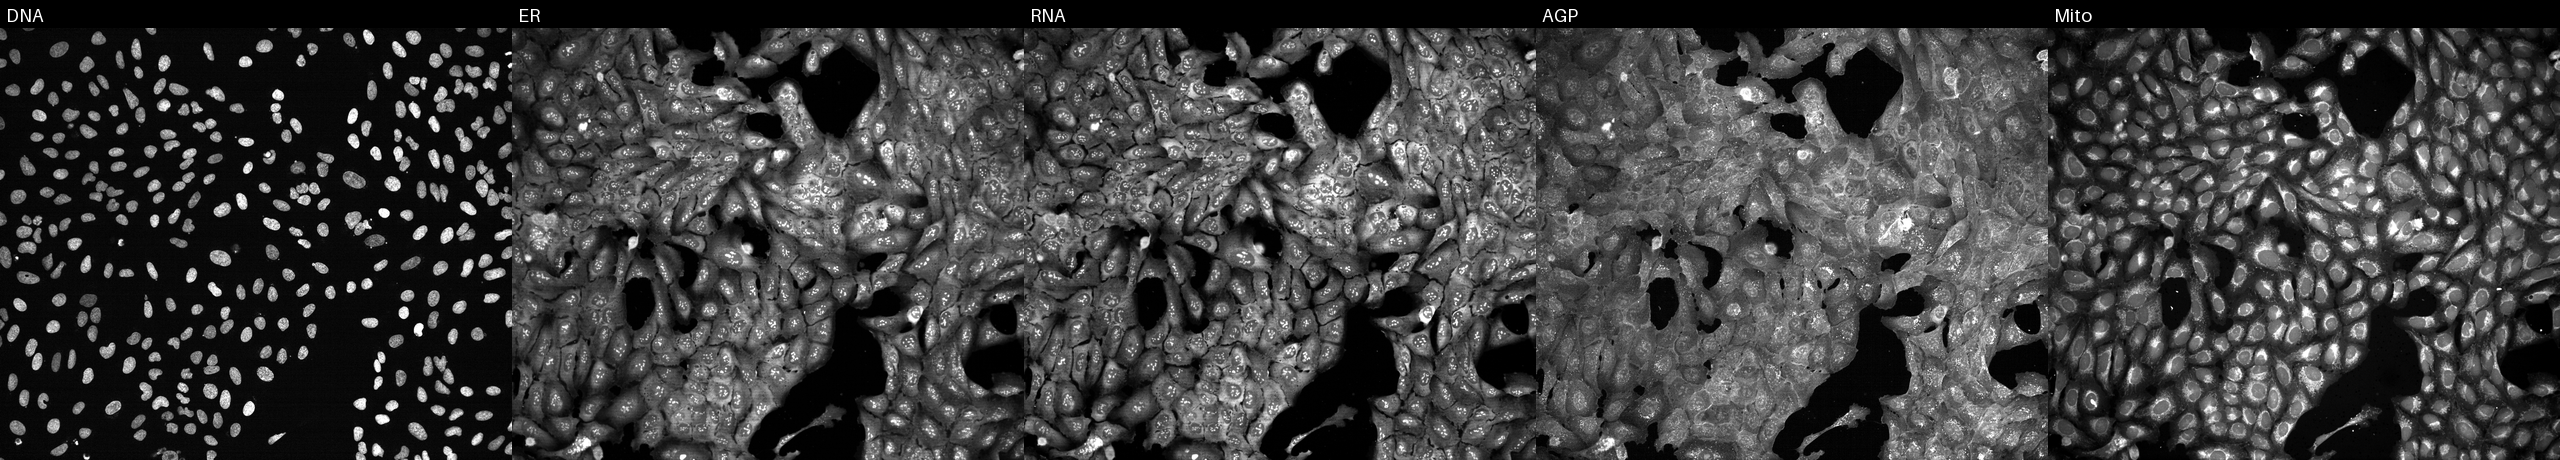
High-content fluorescence microscopy (Cell Painting). Cell line: U2OS. Perturbation: with CD14 knocked out by CRISPR. Panels show, left to right, DNA, ER, RNA, AGP, and Mito.